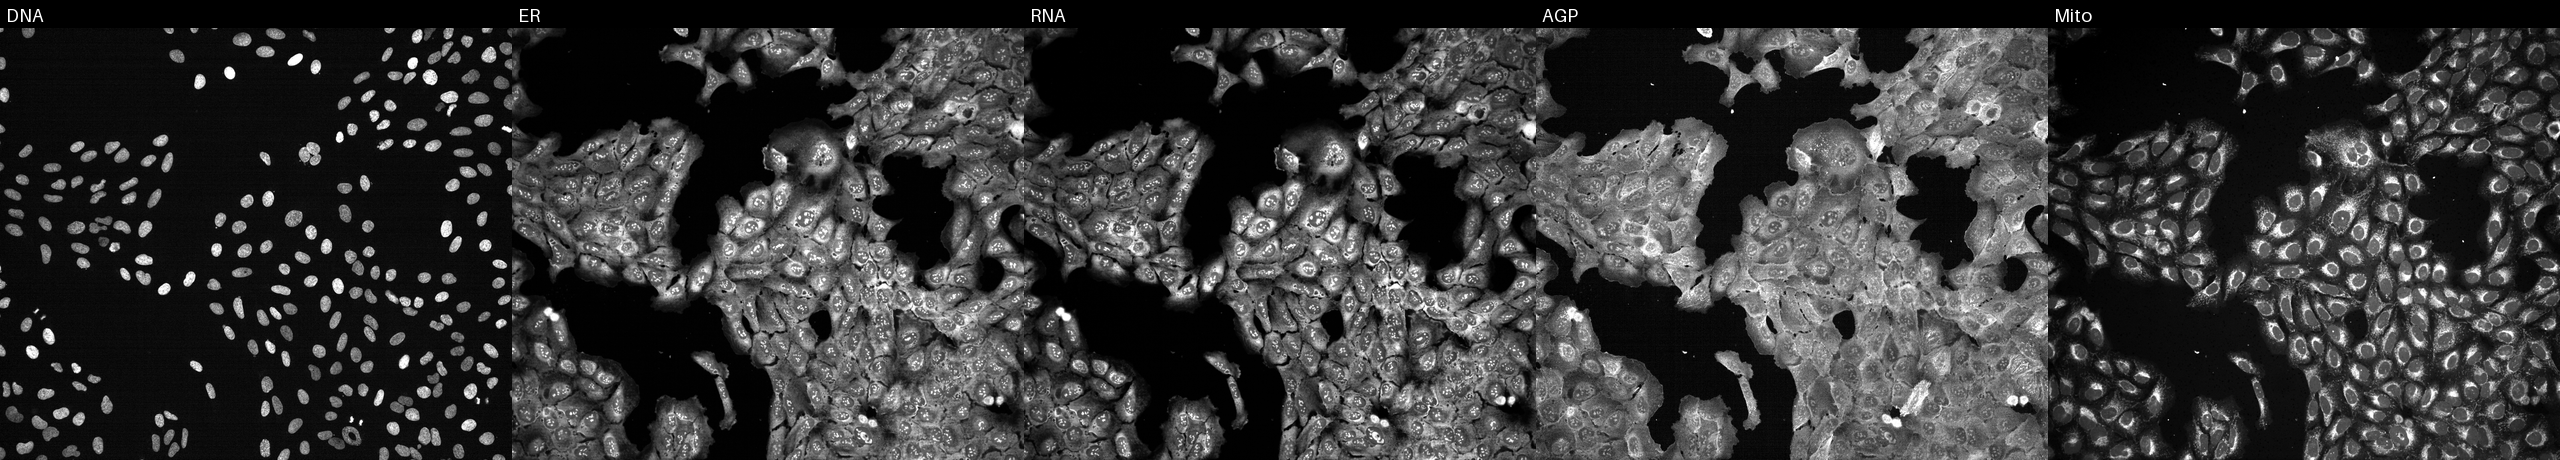
Panels show, left to right, DNA (nuclei); ER (endoplasmic reticulum); RNA (nucleoli and cytoplasmic RNA); AGP (actin cytoskeleton, Golgi, and plasma membrane); Mito (mitochondria). U2OS osteosarcoma cells with PRLR knocked out by CRISPR. Cell Painting assay, JUMP-CP dataset.